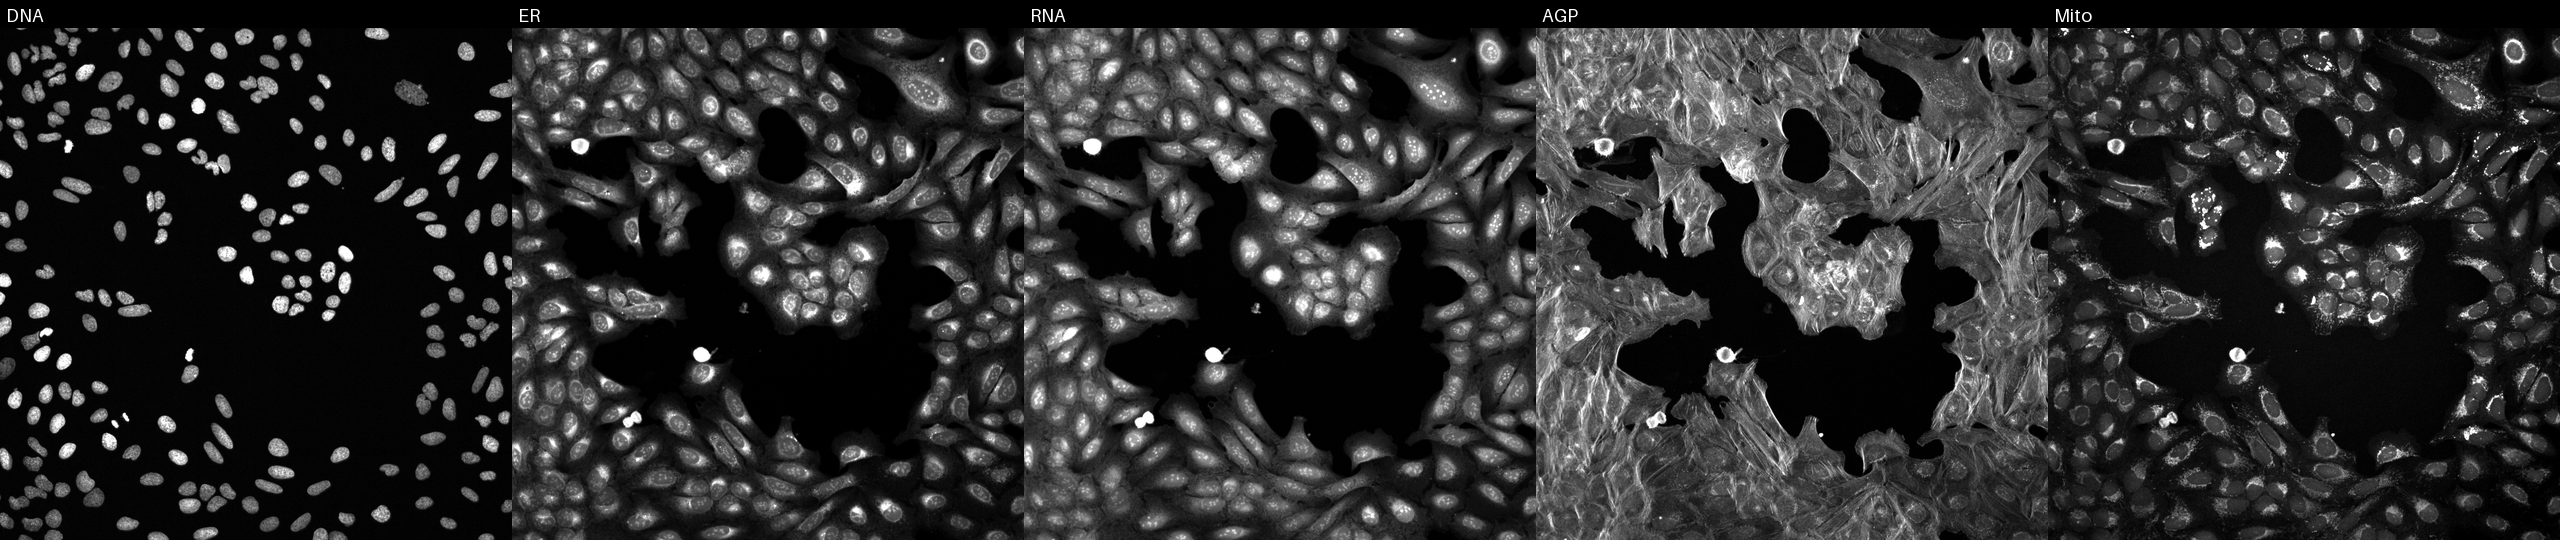
This image strip shows the five Cell Painting channels for a single field of U2OS cells exposed to a small-molecule compound (InChIKey LQERMDXPGNOJCT-UHFFFAOYSA-N) [SMILES: CNC1C(=O)NC2Cc3ccc(cc3)Oc3cc4cc(c3OC3OC(C(=O)O)C(O)C(O)C3NC(=O)CCCCCCCCC(C)C)Oc3ccc(cc3Cl)C(O)c3[nH]c(O)c(c5ccc(O)c(c5)c5c(OC6OC(CO)C(O)C(O)C6O)cc(O)cc5c(=C(O)NCCCN(C)C)[nH]c3O)NC(=O)C4NC(=O)C(NC2=O)c2cc(cc(O)c2Cl)Oc2cc1ccc2O] (JUMP id JCP2022_051043). Panels show, left to right, Hoechst 33342, concanavalin A, SYTO 14, phalloidin and WGA, MitoTracker.